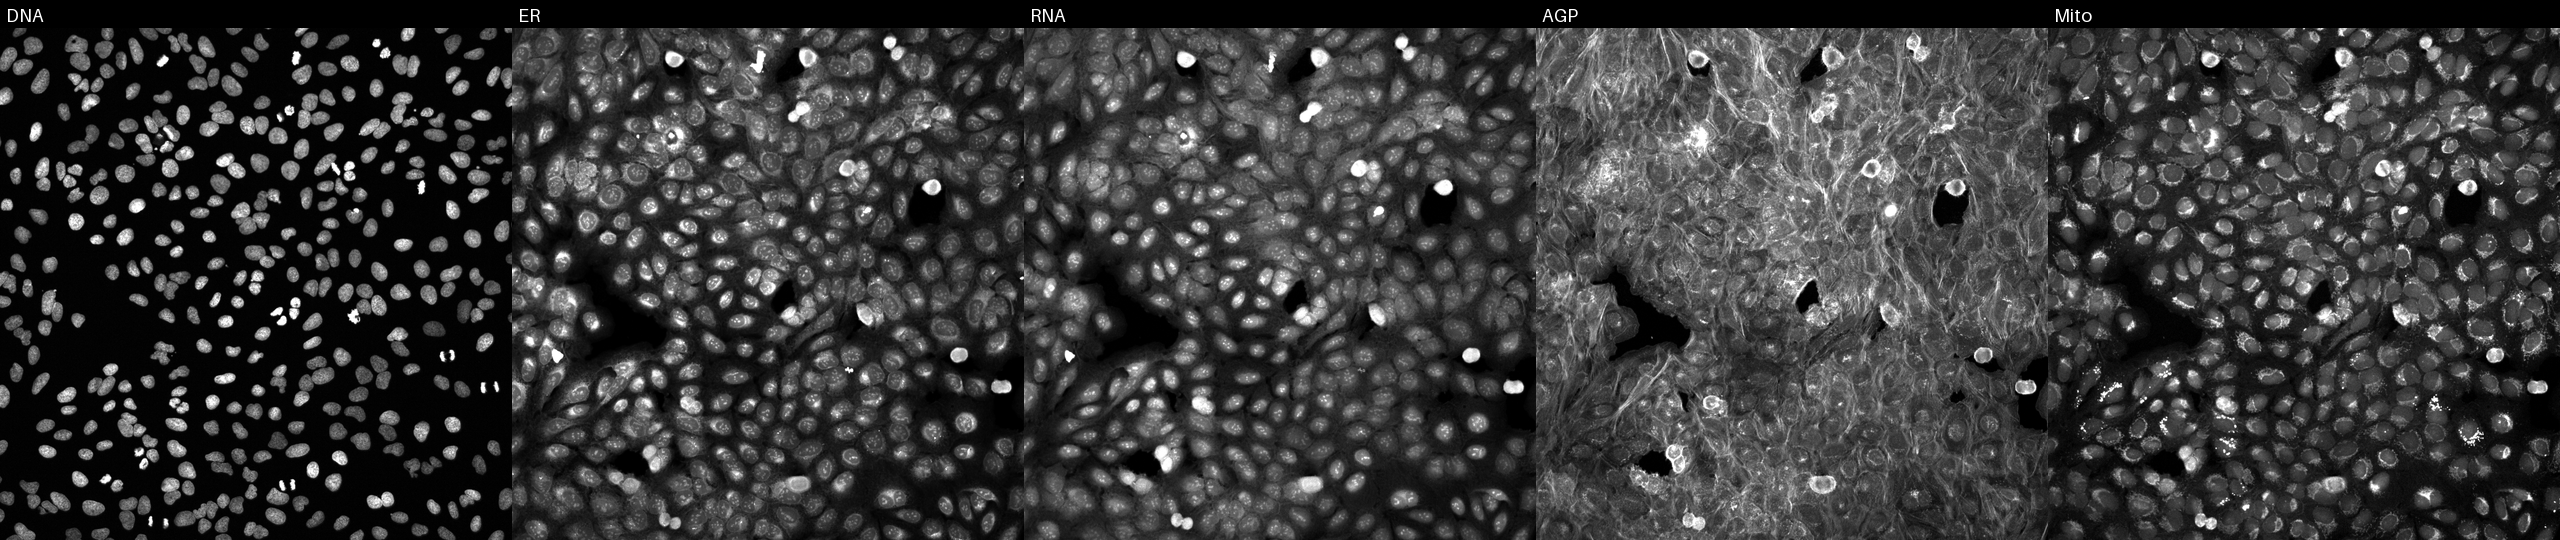
This image strip shows the five Cell Painting channels for a single field of U2OS cells perturbed with a small-molecule compound [SMILES: C=C1CCC2(O)C3Cc4ccc(O)c5c4C2(CCN3CC2CC2)C1O5] (JUMP id JCP2022_099089). Channels (left→right): Hoechst 33342, concanavalin A, SYTO 14, phalloidin and WGA, MitoTracker.